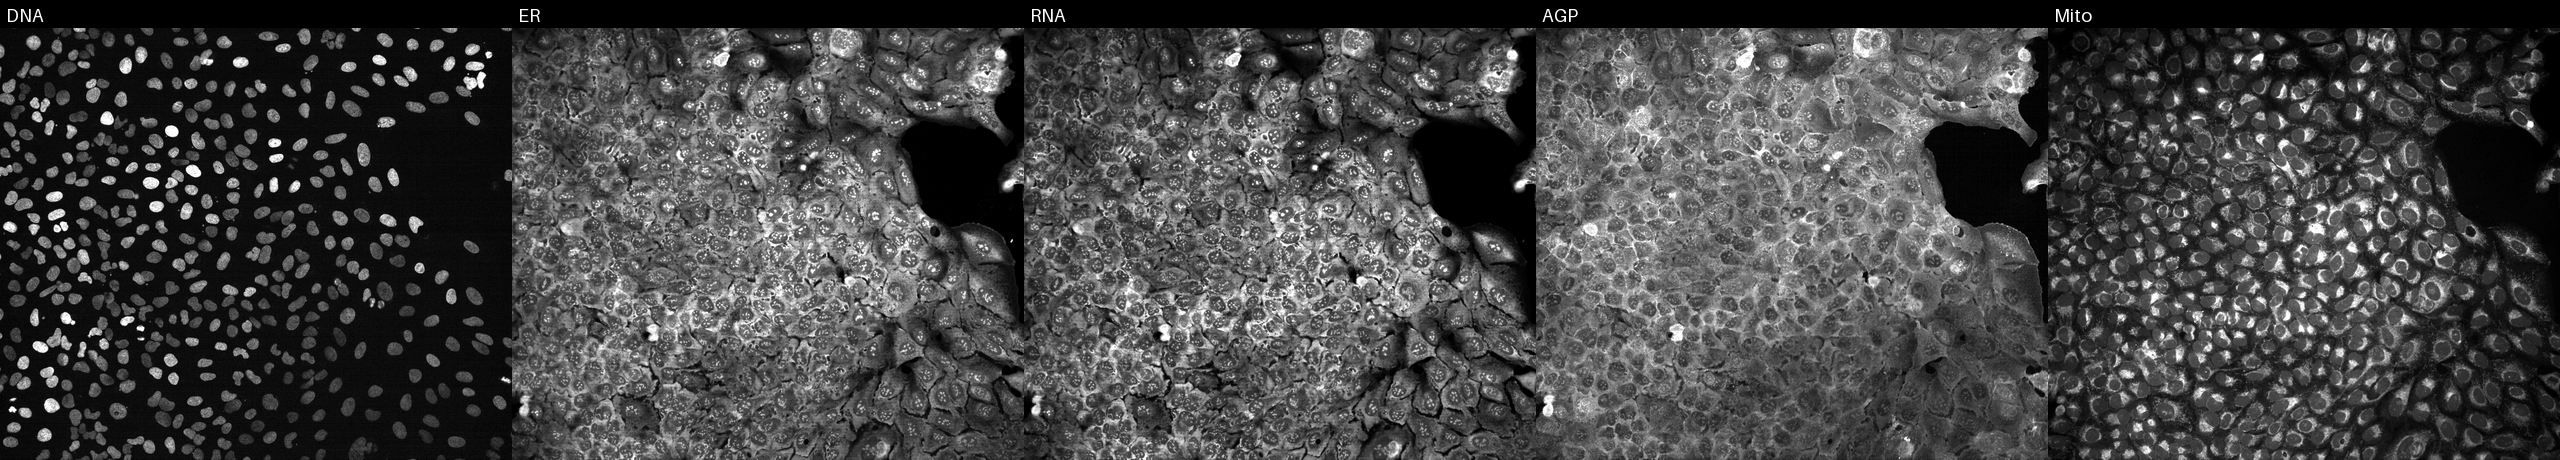
The five panels, left to right, show Hoechst 33342, concanavalin A, SYTO 14, phalloidin and WGA, MitoTracker. U2OS osteosarcoma cells following CRISPR knockout of CDH17 (JUMP id JCP2022_801189). Cell Painting assay, JUMP-CP dataset. Source 13, plate CP-CC9-R3-02, well A21.